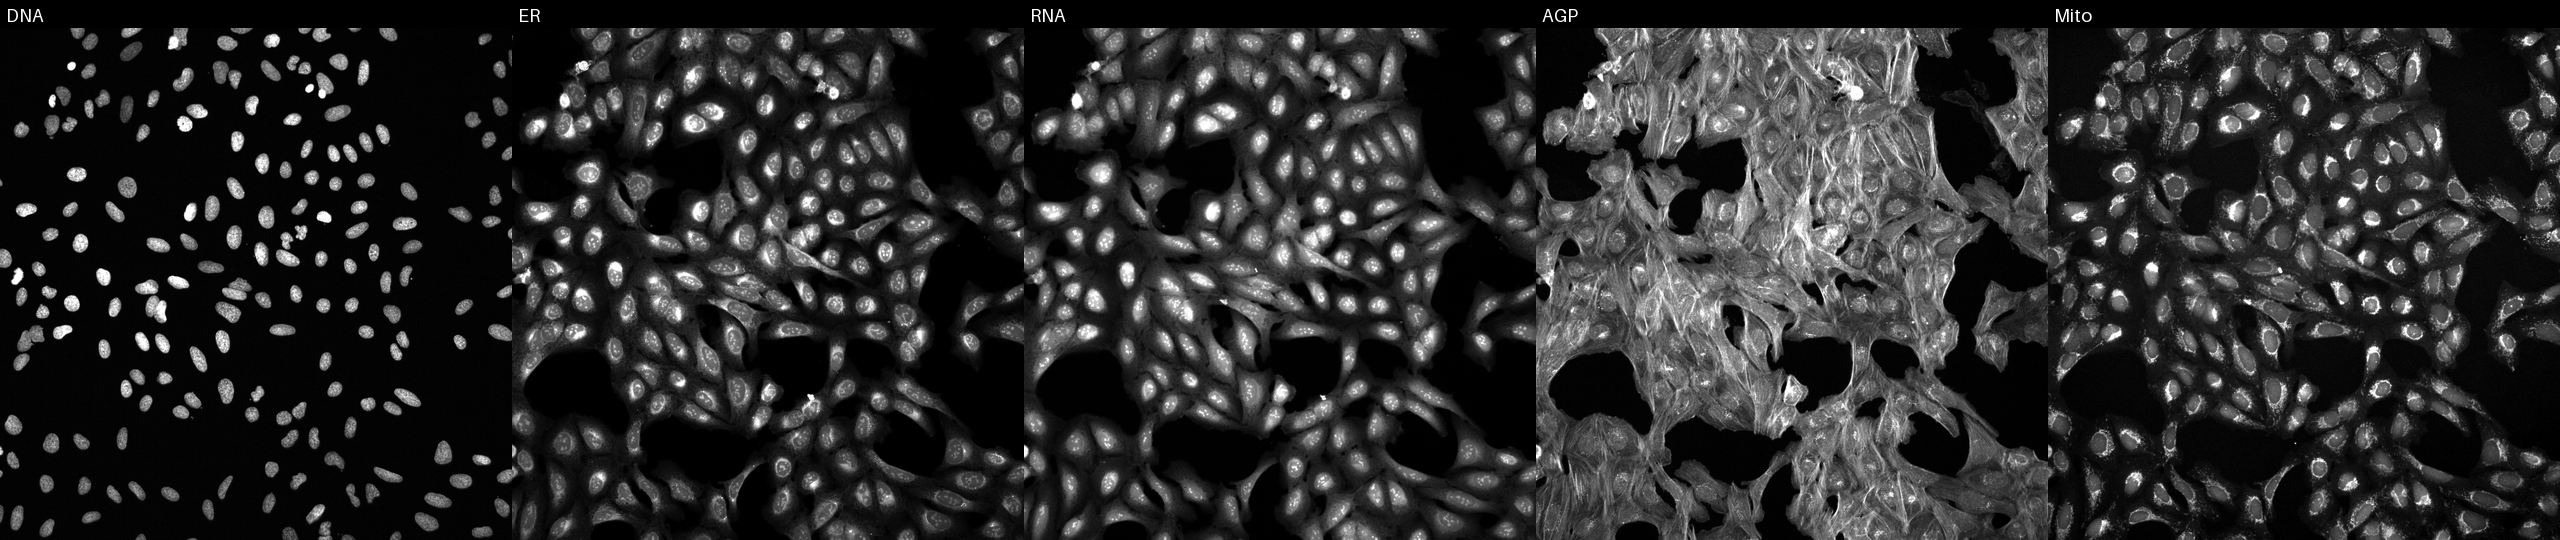
This image strip shows the five Cell Painting channels for a single field of U2OS cells treated with a small-molecule compound (InChIKey DTGLZDAWLRGWQN-UHFFFAOYSA-N). Channels (left→right): DNA (nuclei); ER (endoplasmic reticulum); RNA (nucleoli and cytoplasmic RNA); AGP (actin cytoskeleton, Golgi, and plasma membrane); Mito (mitochondria).